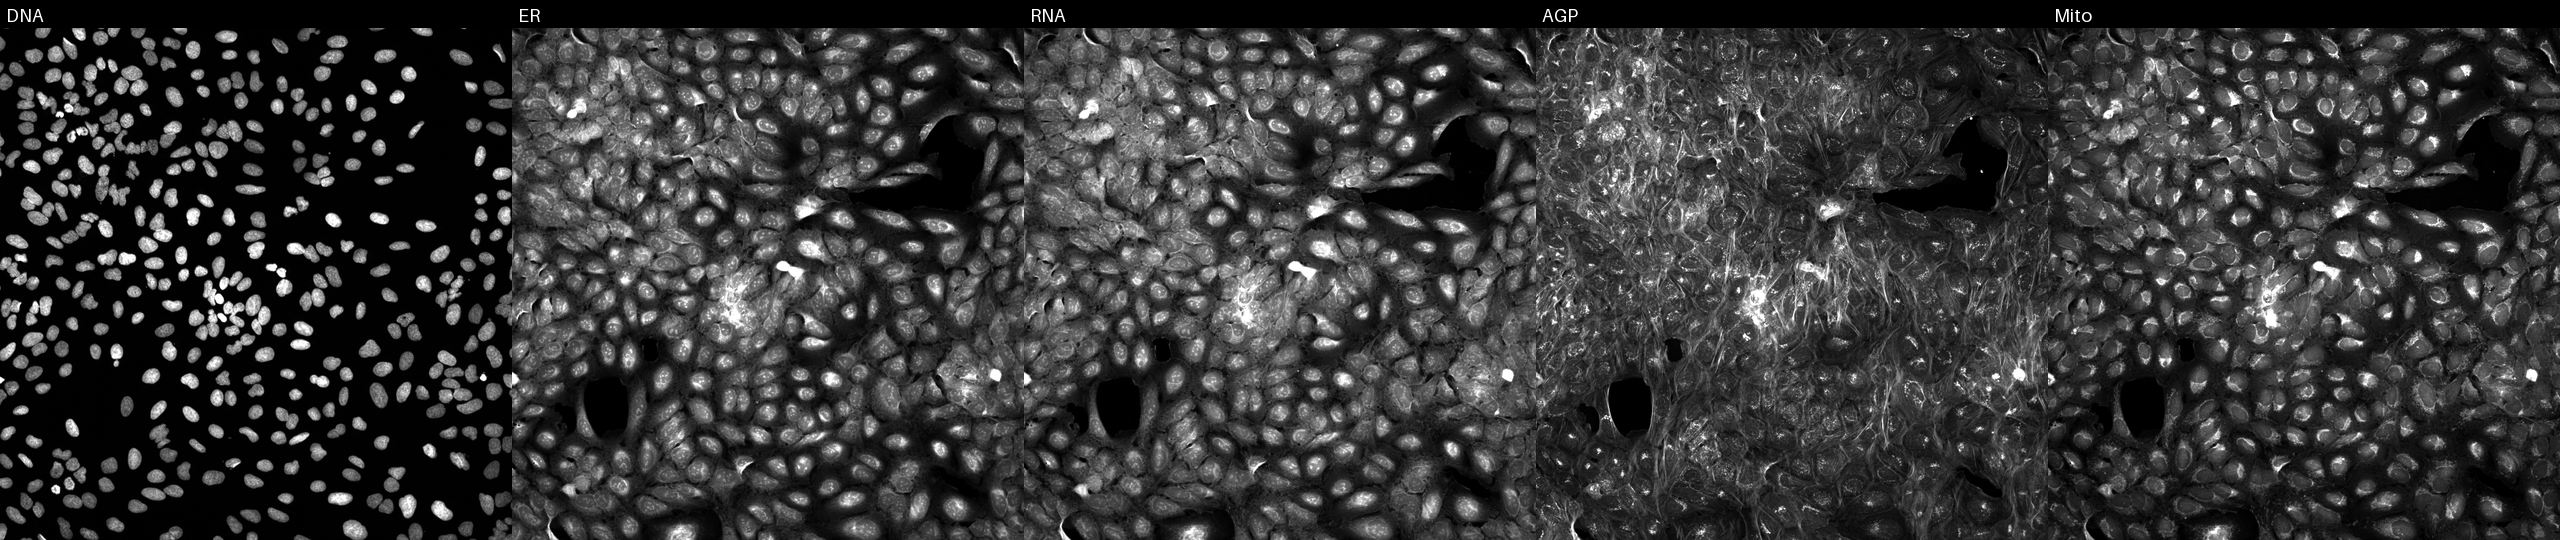
The five panels, left to right, show DNA, ER, RNA, AGP, and Mito. U2OS osteosarcoma cells exposed to a small-molecule compound (InChIKey OZLVYKOACIKHAZ-UHFFFAOYSA-N). Cell Painting assay, JUMP-CP dataset. Source 5, plate APTJUM105, well I11.